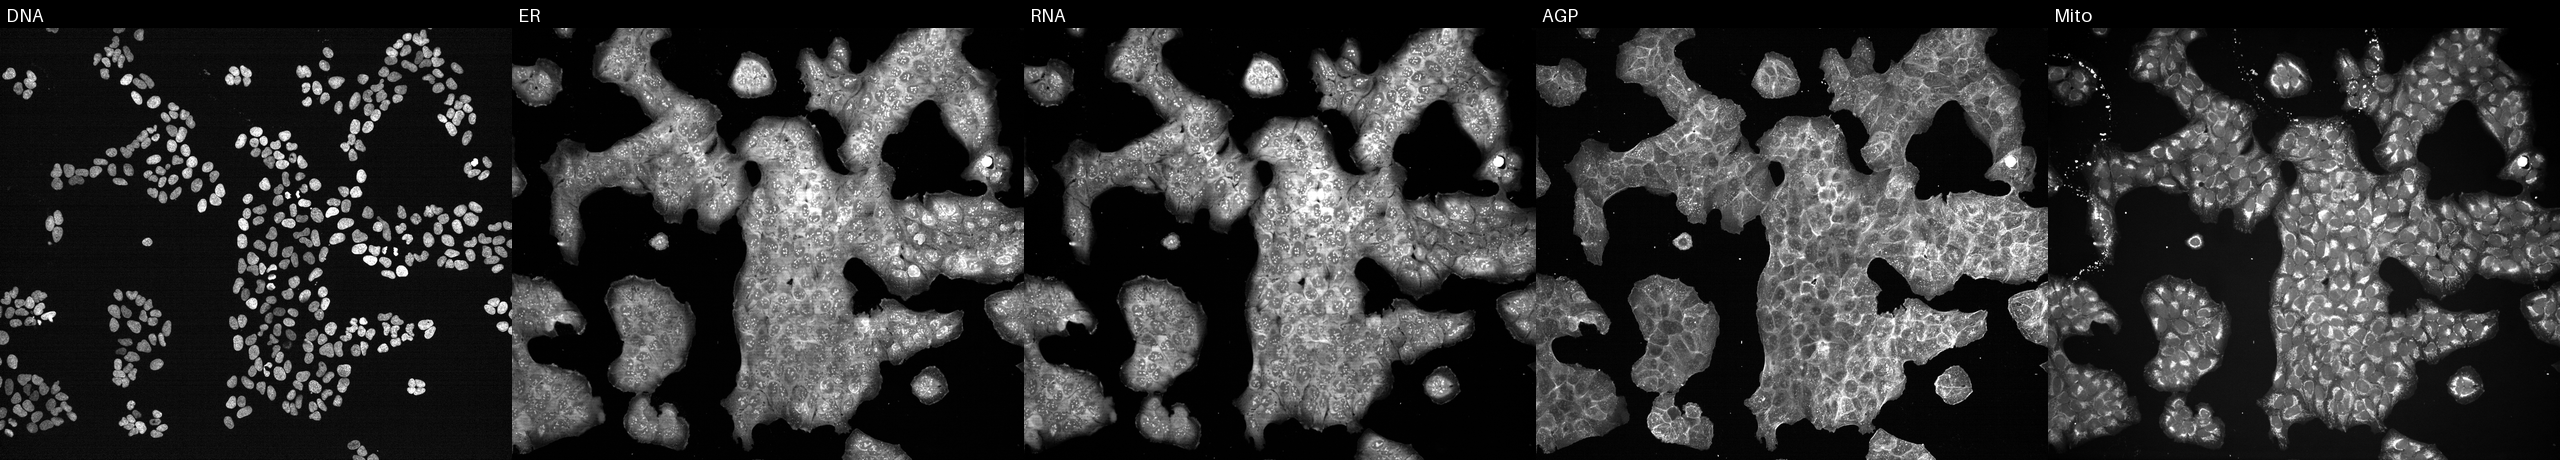
JUMP Cell Painting — TARGET2 plate. U2OS cells treated with a small-molecule compound. Channels (left→right): DNA (nuclei); ER (endoplasmic reticulum); RNA (nucleoli and cytoplasmic RNA); AGP (actin cytoskeleton, Golgi, and plasma membrane); Mito (mitochondria).